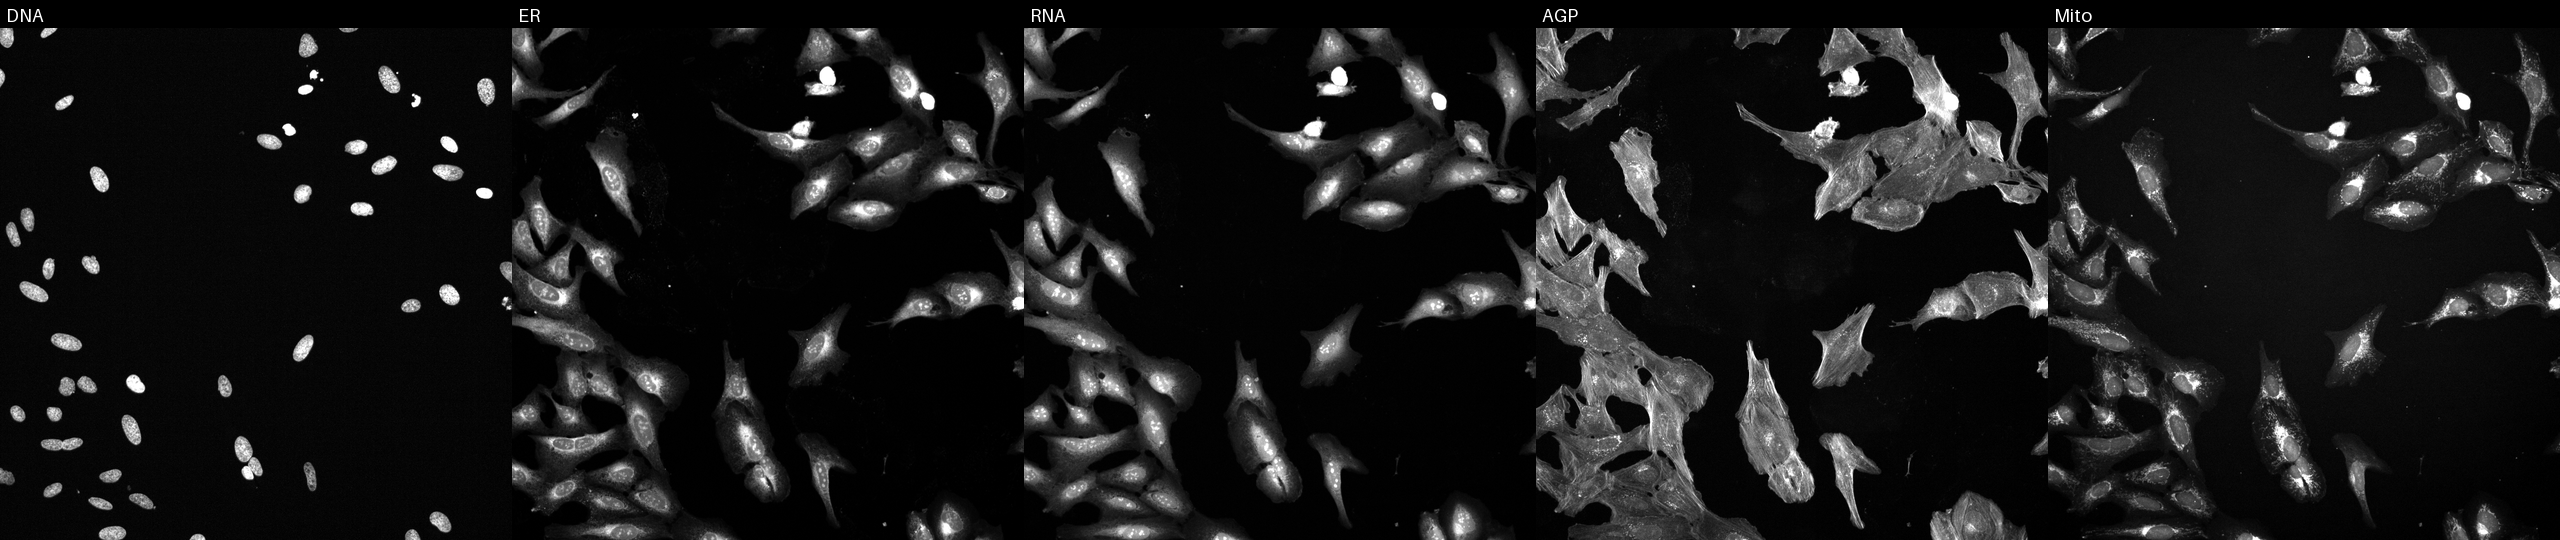
Five-channel Cell Painting image of U2OS cells treated with a small-molecule compound (InChIKey HUXYBQXJVXOMKX-UHFFFAOYSA-N) [SMILES: CC(C)CC(=O)N=c1[nH][nH]c2c1CN(C(=O)C1CCN(C)CC1)C2(C)C]. Channels (left→right): DNA (nuclei); ER (endoplasmic reticulum); RNA (nucleoli and cytoplasmic RNA); AGP (actin cytoskeleton, Golgi, and plasma membrane); Mito (mitochondria). Source 6, plate 110000294901, well D16.